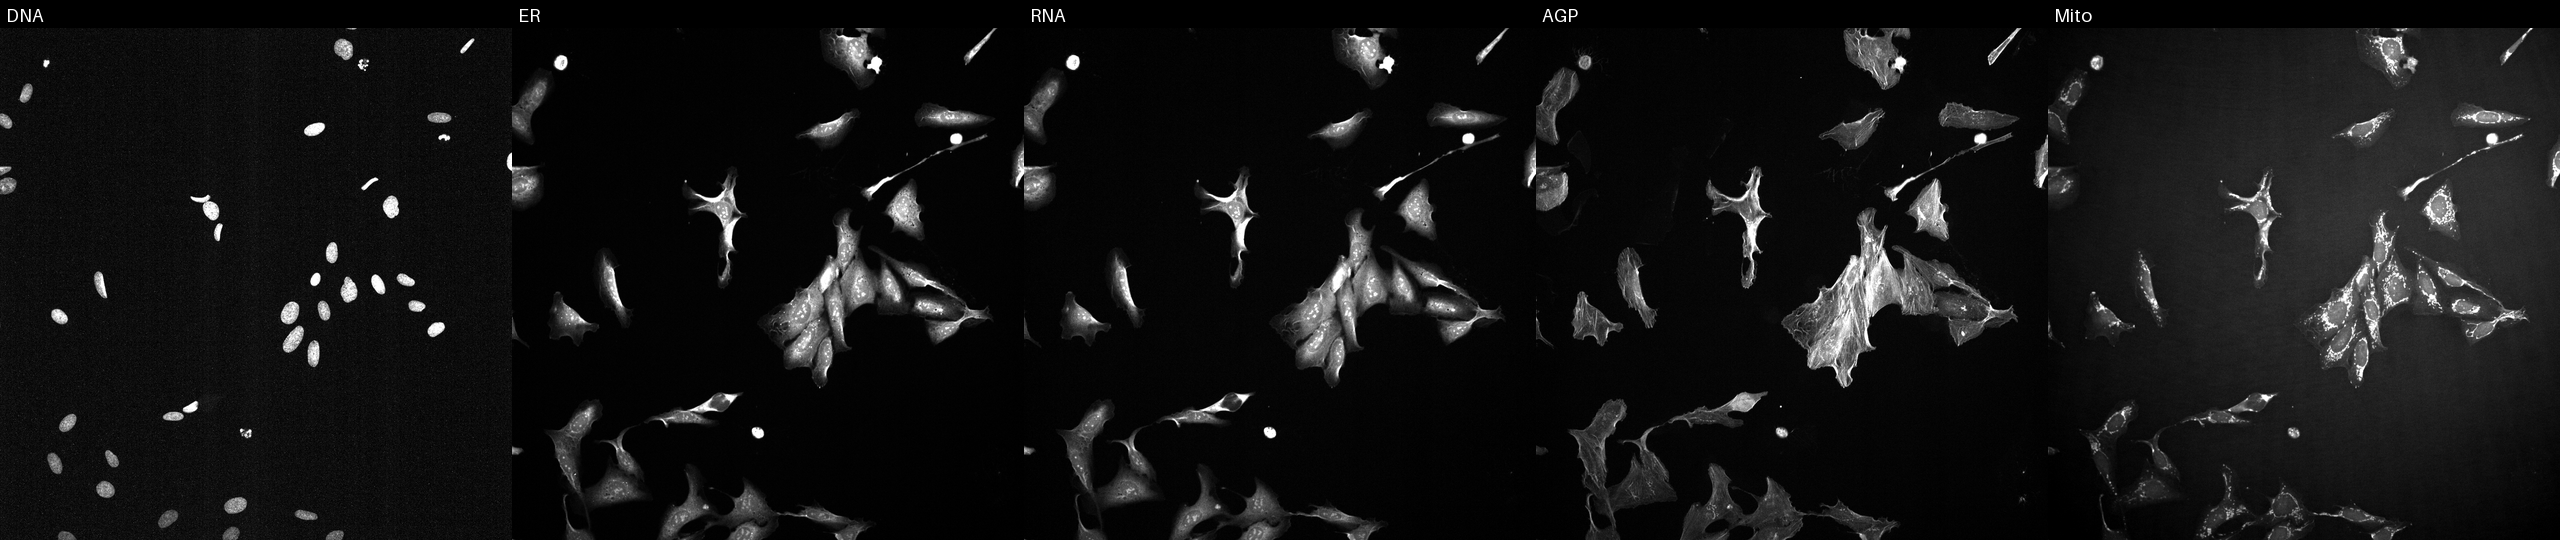
High-content fluorescence microscopy (Cell Painting). Cell line: U2OS. Perturbation: perturbed with a small-molecule compound (InChIKey YPHMISFOHDHNIV-UHFFFAOYSA-N) (JUMP id JCP2022_109917). From left to right: DNA (nuclei); ER (endoplasmic reticulum); RNA (nucleoli and cytoplasmic RNA); AGP (actin cytoskeleton, Golgi, and plasma membrane); Mito (mitochondria). Source 2, plate 1053599503, well K08.